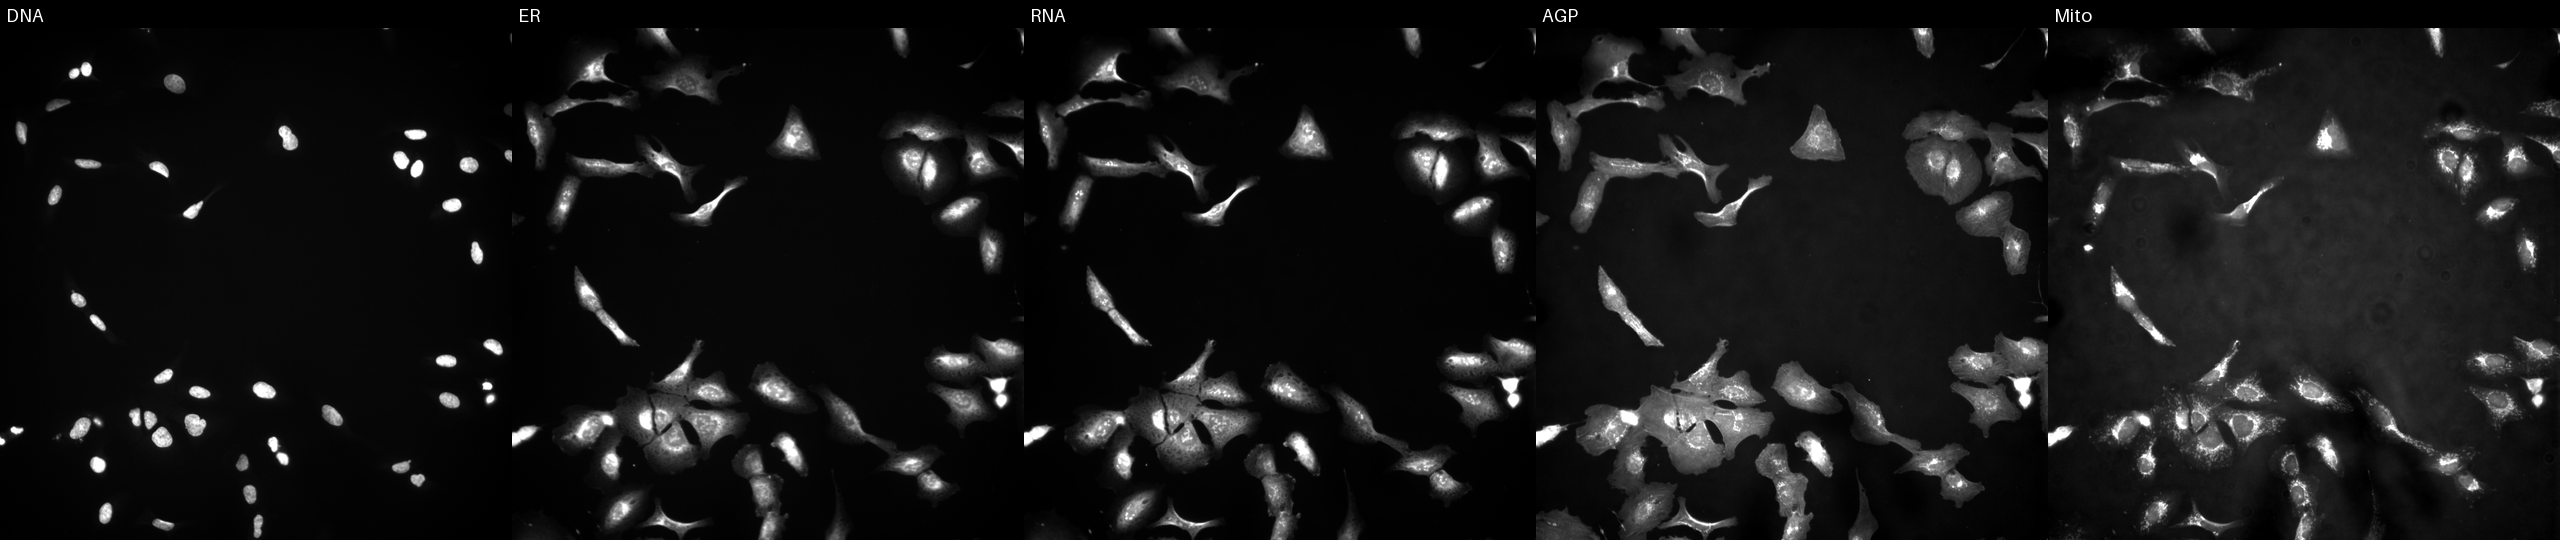
JUMP Cell Painting — ORF plate. U2OS cells transduced with an ORF construct for APPL1. Panels show, left to right, DNA, ER, RNA, AGP, and Mito.